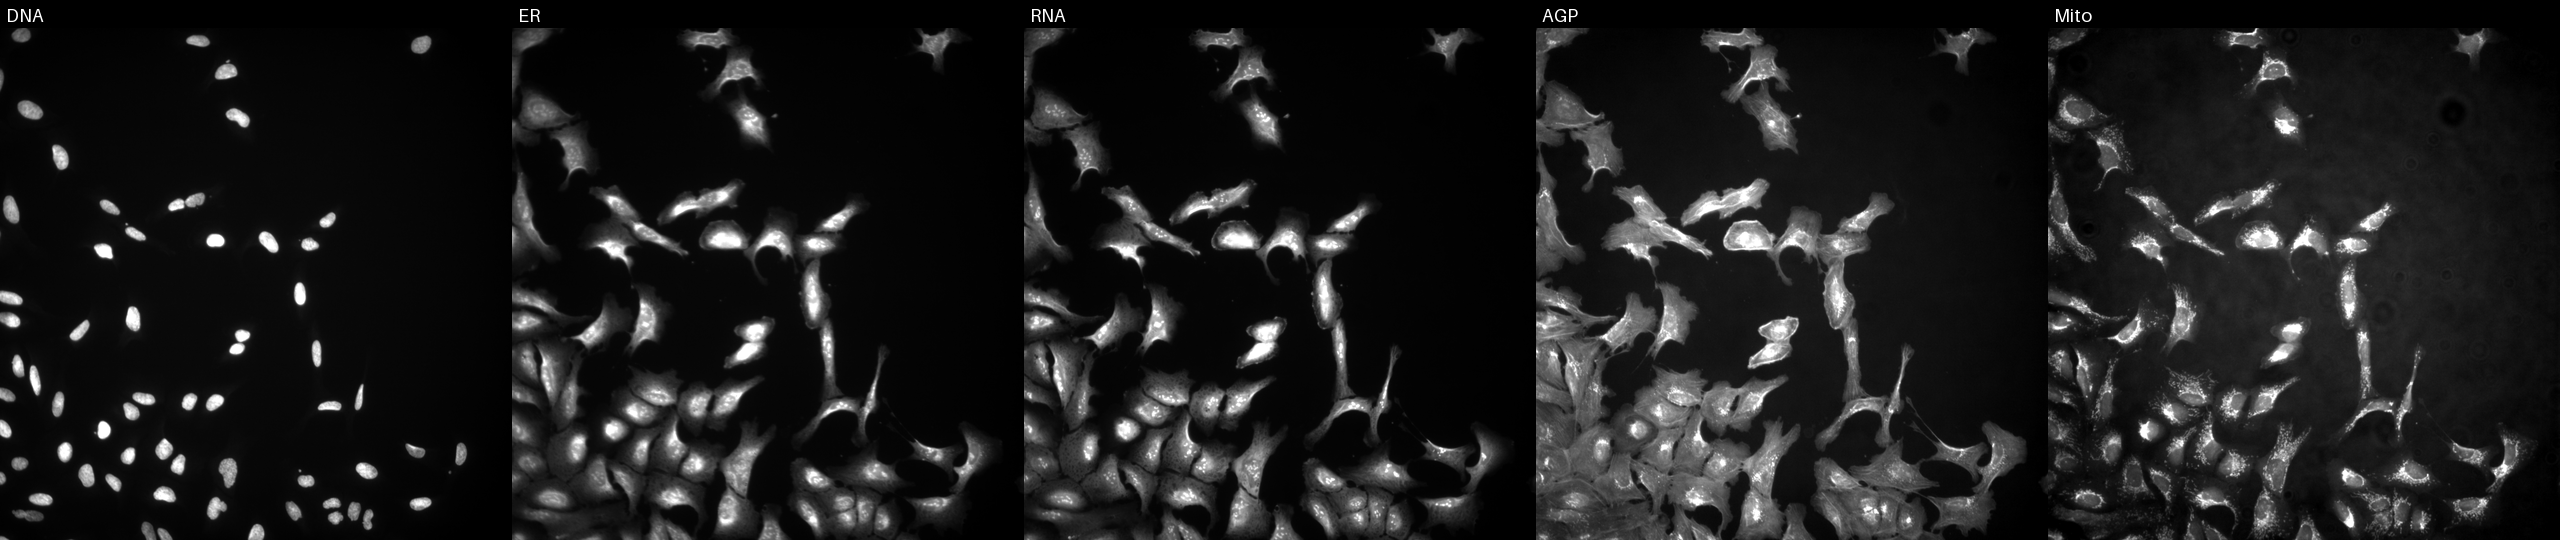
This image strip shows the five Cell Painting channels for a single field of U2OS cells overexpressing CCDC84 via ORF transduction (JUMP id JCP2022_905091). From left to right: DNA (nuclei); ER (endoplasmic reticulum); RNA (nucleoli and cytoplasmic RNA); AGP (actin cytoskeleton, Golgi, and plasma membrane); Mito (mitochondria). Source 4, plate BR00123509, well I02.